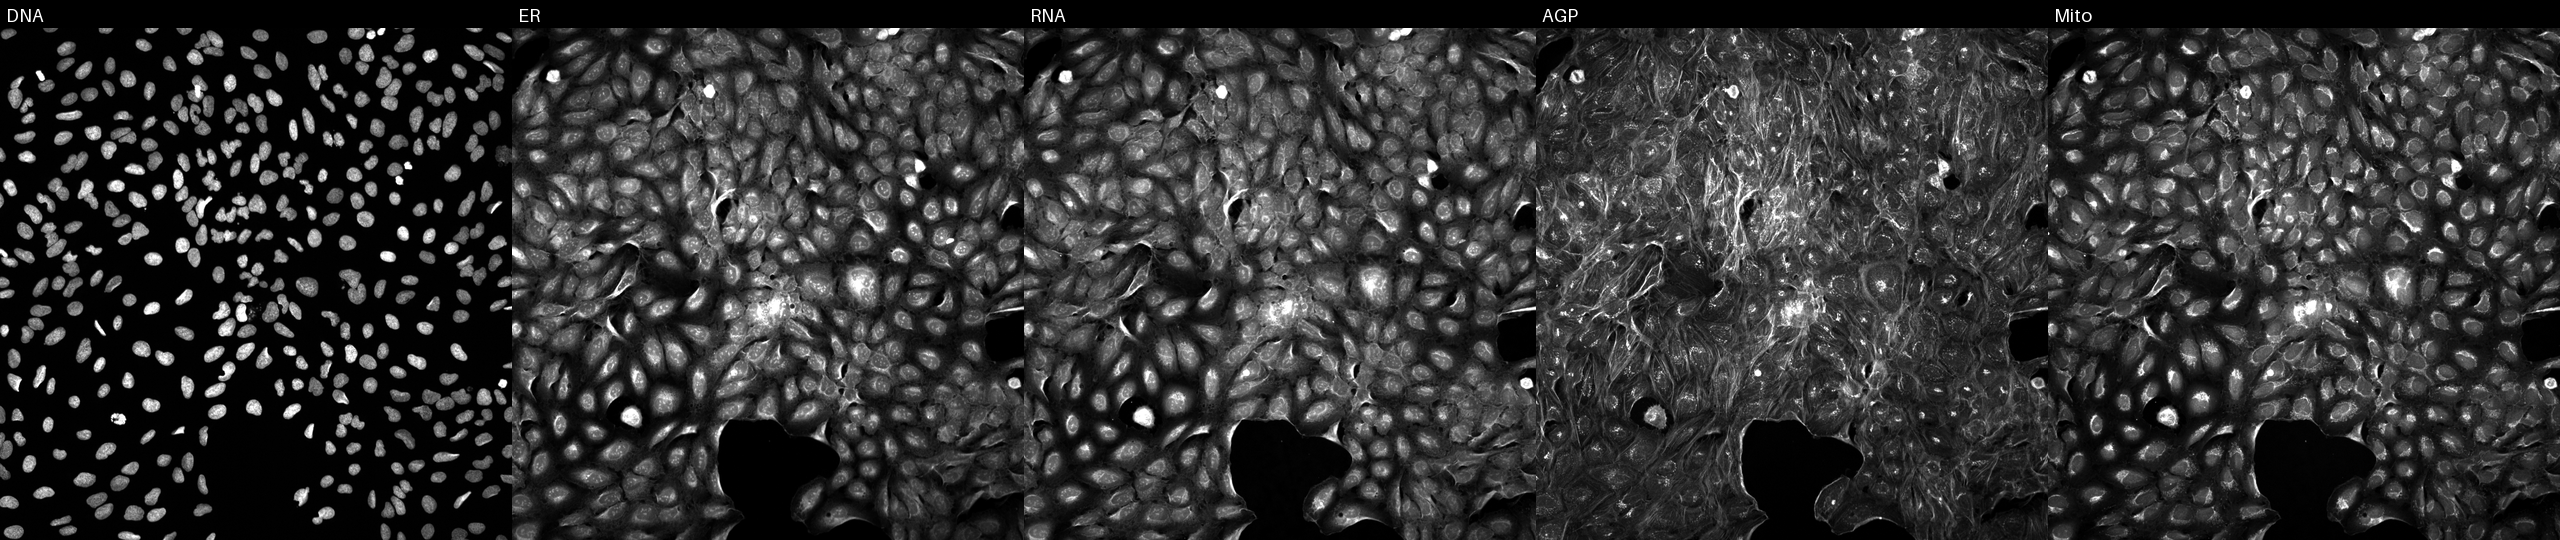
Five-channel Cell Painting image of U2OS cells perturbed with a small-molecule compound [SMILES: O=C(NCc1cccc(F)c1)c1cn2c(n1)CCCC2] (JUMP id JCP2022_080421). From left to right: DNA, ER, RNA, AGP, and Mito.